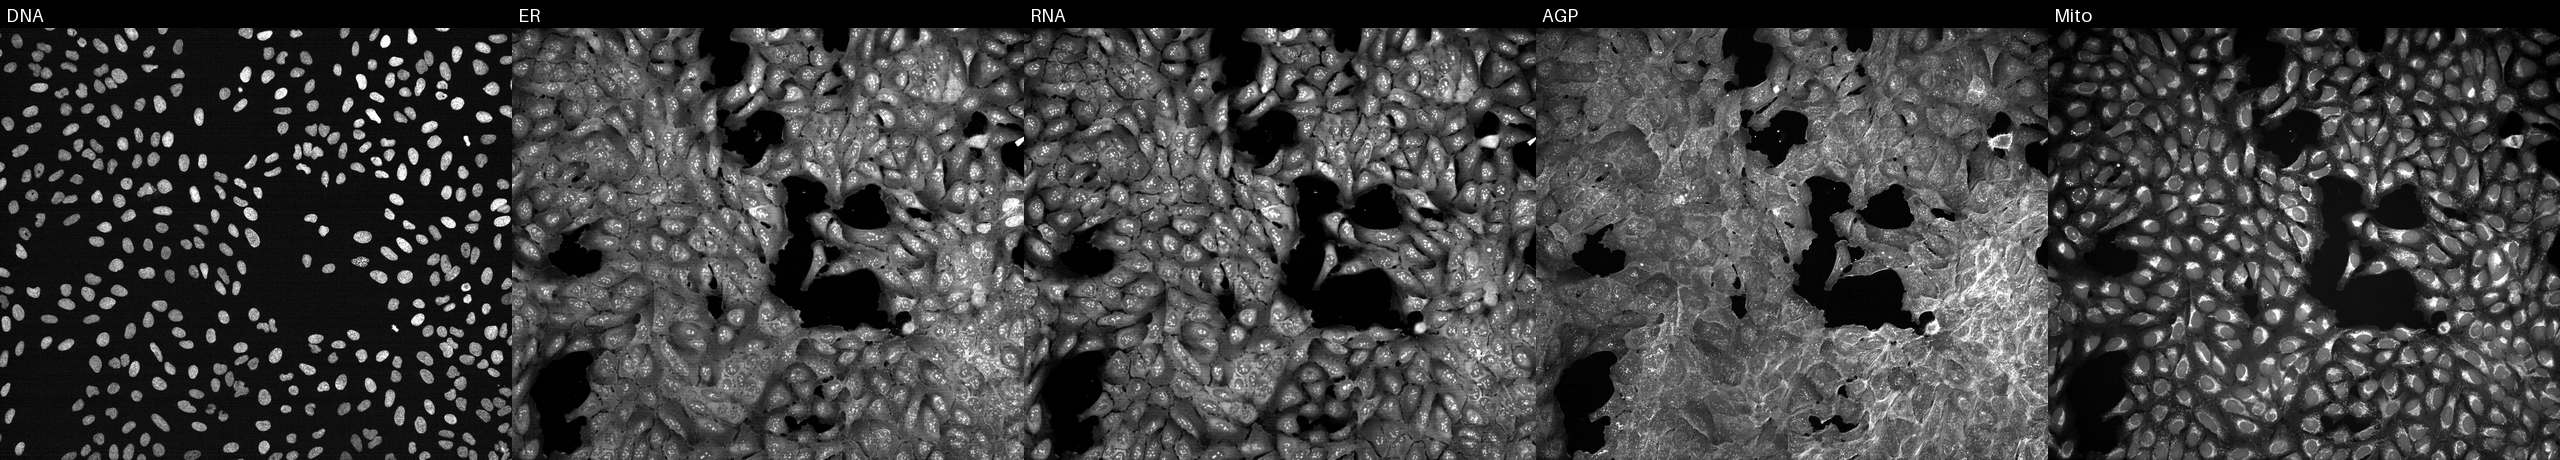
High-content fluorescence microscopy (Cell Painting). Cell line: U2OS. Perturbation: treated with DMSO vehicle only (negative control) (JUMP id JCP2022_033924). From left to right: Hoechst 33342, concanavalin A, SYTO 14, phalloidin and WGA, MitoTracker. Source 7, plate CP3-SC1-25, well G03.